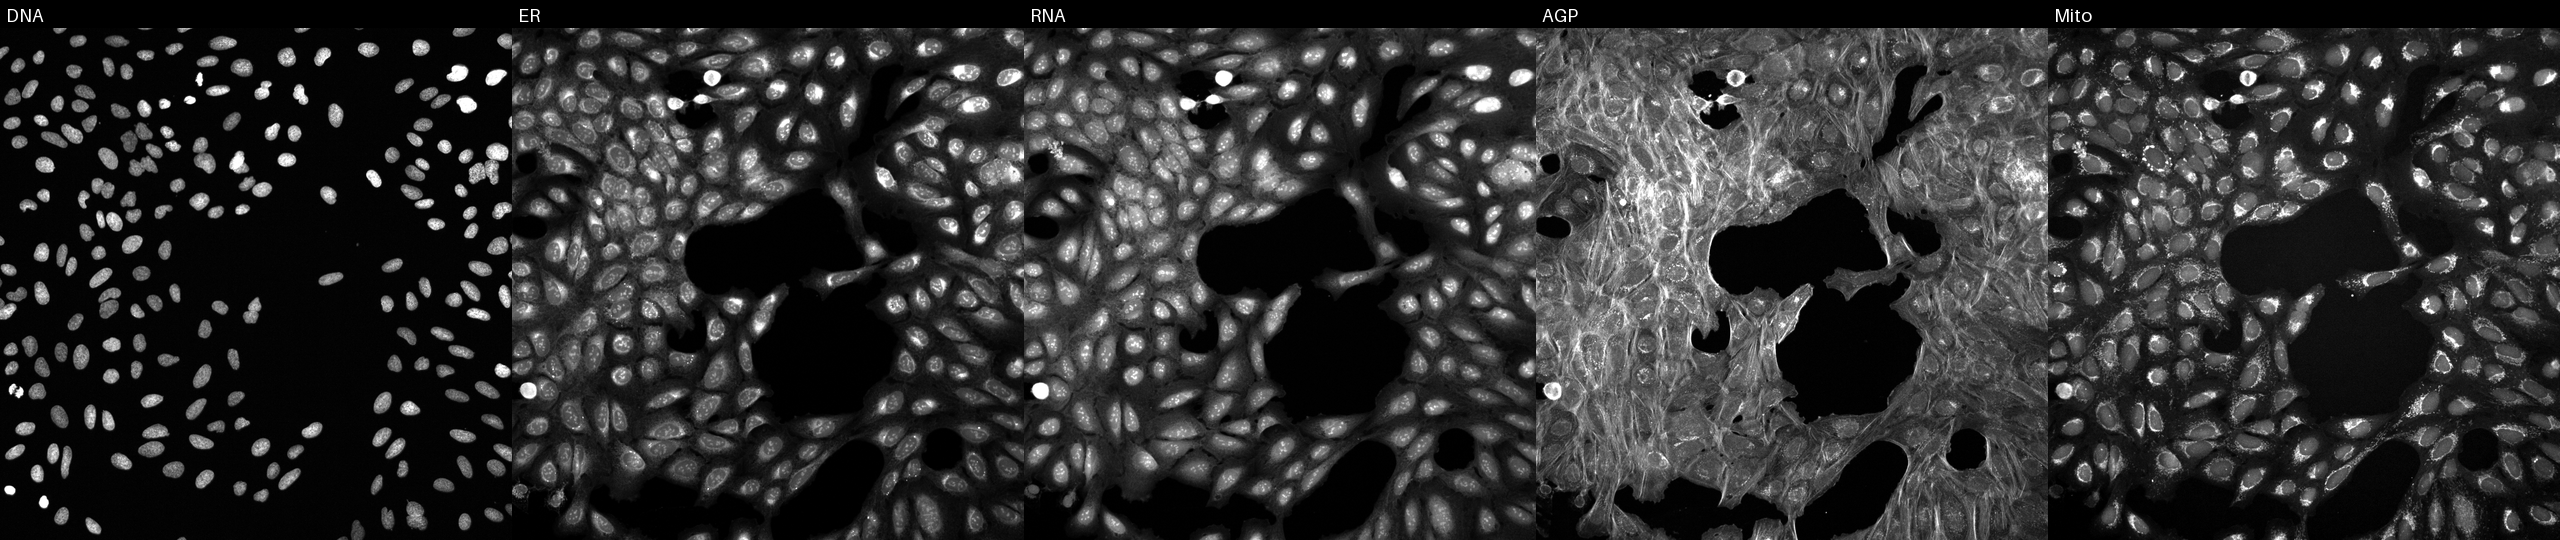
This image strip shows the five Cell Painting channels for a single field of U2OS cells treated with a small-molecule compound (InChIKey VFSVKVQMZDJFQX-UHFFFAOYSA-N) (JUMP id JCP2022_093678). From left to right: Hoechst 33342, concanavalin A, SYTO 14, phalloidin and WGA, MitoTracker. Source 6, plate 110000294901, well C21.